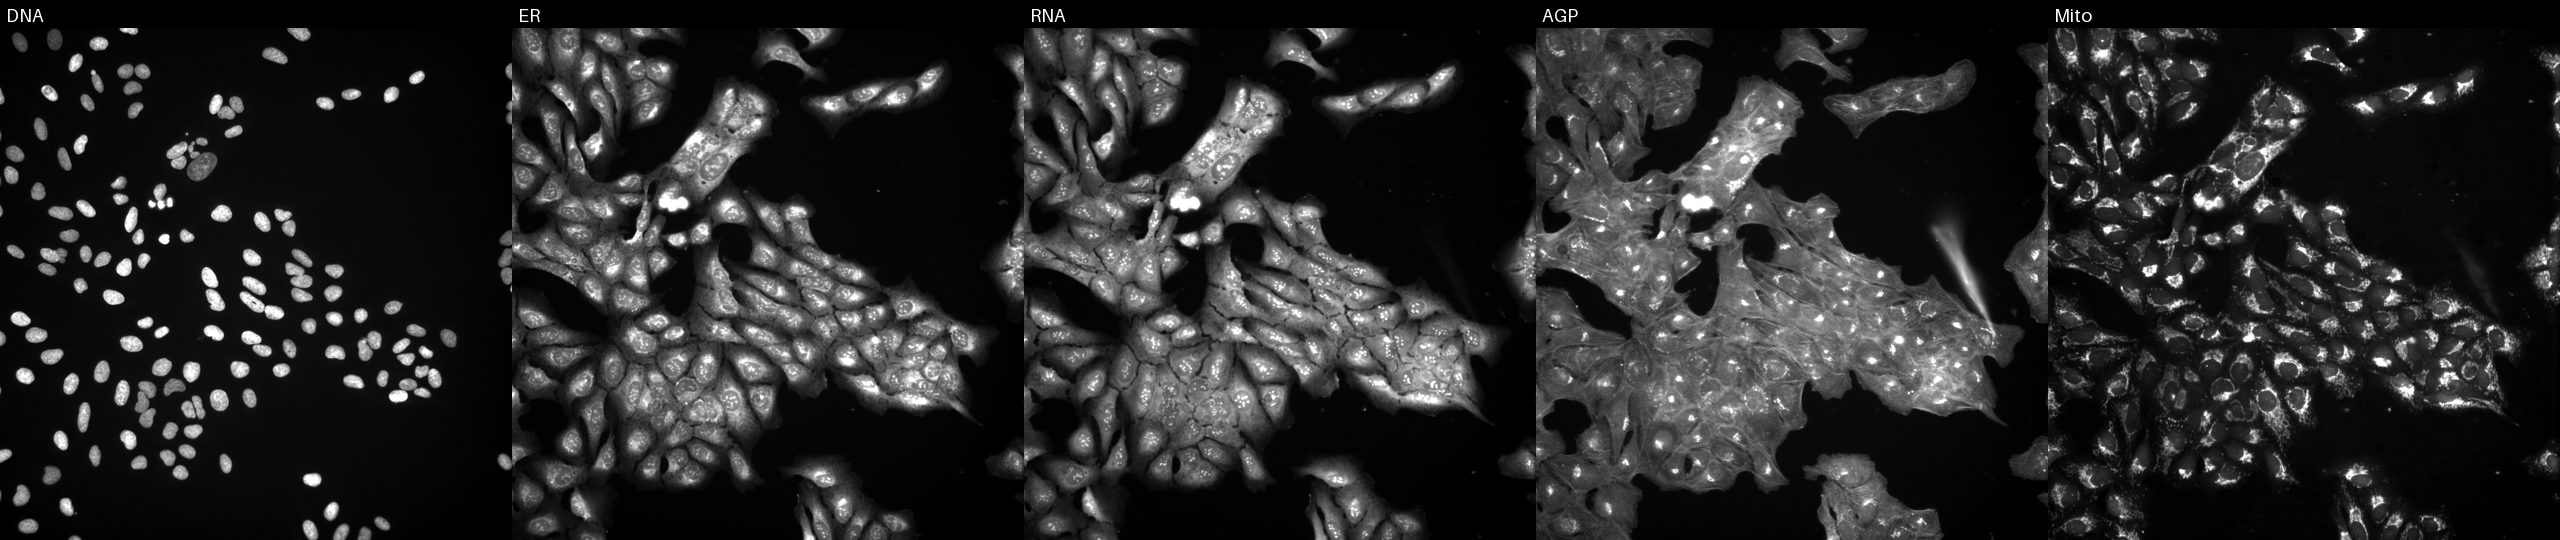
Five-channel Cell Painting image of U2OS cells treated with a small-molecule compound (InChIKey YEFHAJCOBMNTSF-UHFFFAOYSA-N) [SMILES: Cc1cc(C(=O)COc2cccnc2[N+](=O)[O-])c(C)n1-c1ccccc1] (JUMP id JCP2022_107899). Panels show, left to right, DNA (nuclei); ER (endoplasmic reticulum); RNA (nucleoli and cytoplasmic RNA); AGP (actin cytoskeleton, Golgi, and plasma membrane); Mito (mitochondria). Source 3, plate BR5867a3, well K10.